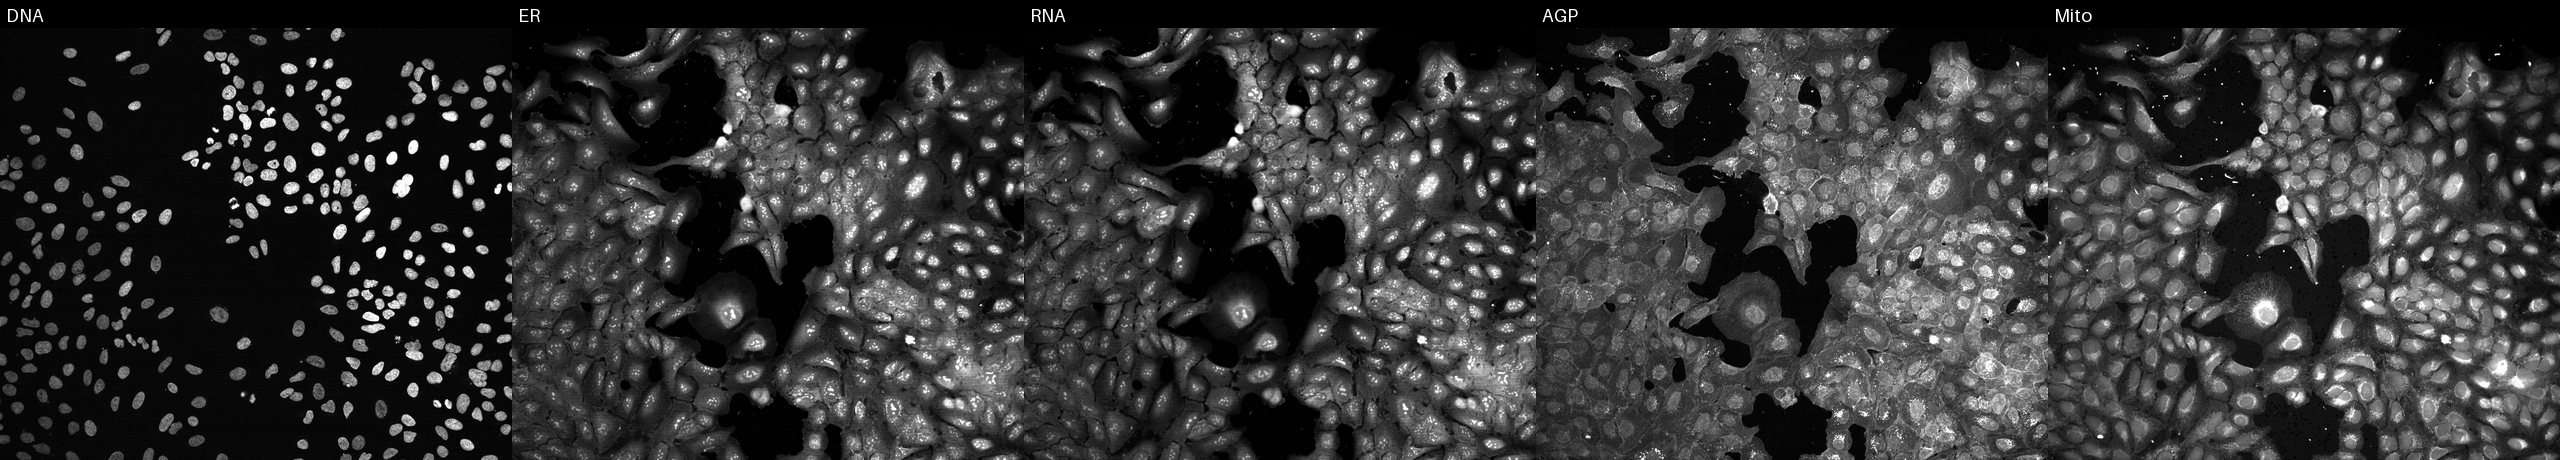
Five-channel Cell Painting image of U2OS cells with SNUPN knocked out by CRISPR (JUMP id JCP2022_806668). Panels show, left to right, DNA, ER, RNA, AGP, and Mito.